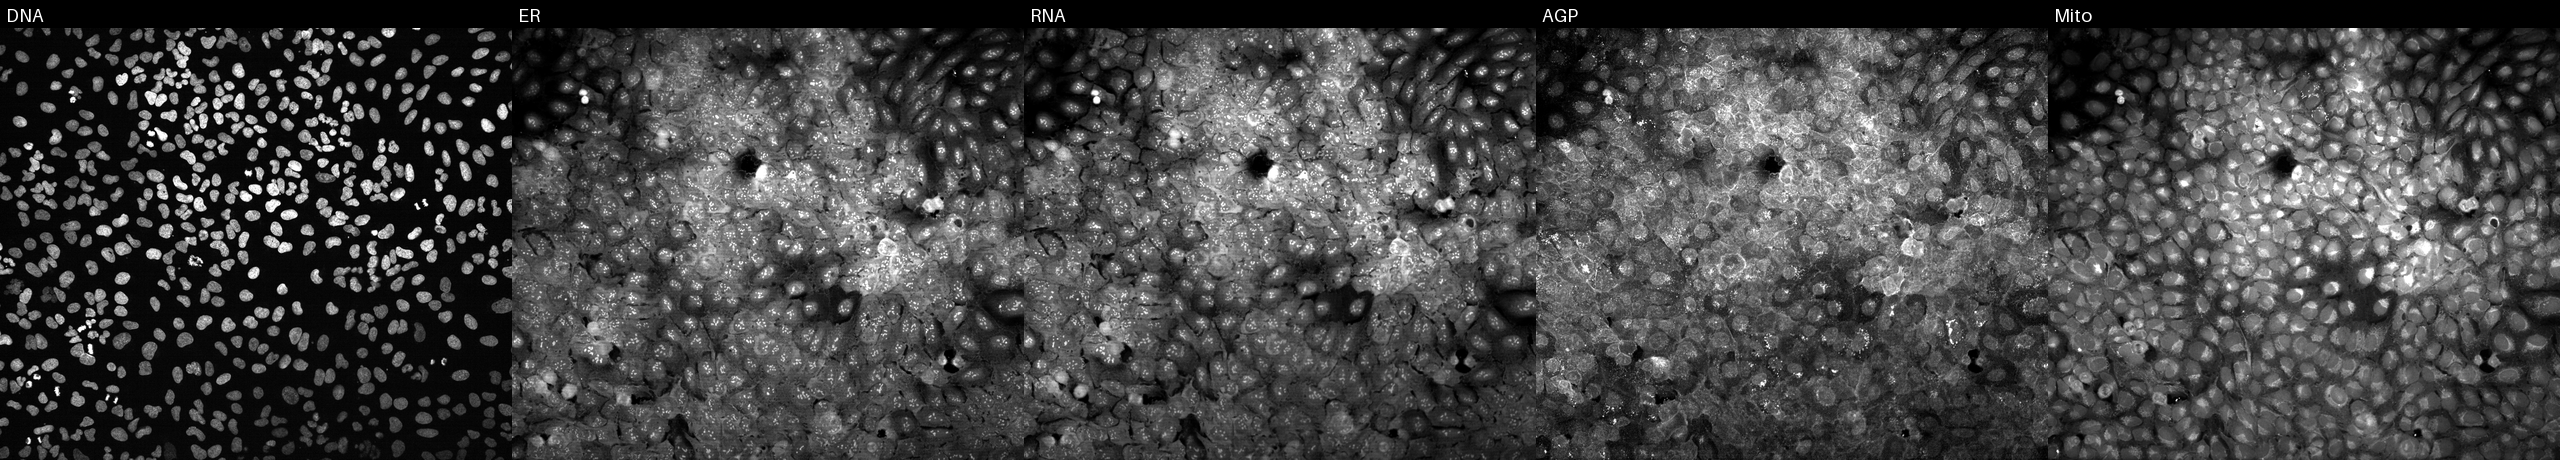
High-content fluorescence microscopy (Cell Painting). Cell line: U2OS. Perturbation: CRISPR-edited to disrupt MGMT. The five panels, left to right, show Hoechst 33342, concanavalin A, SYTO 14, phalloidin and WGA, MitoTracker.